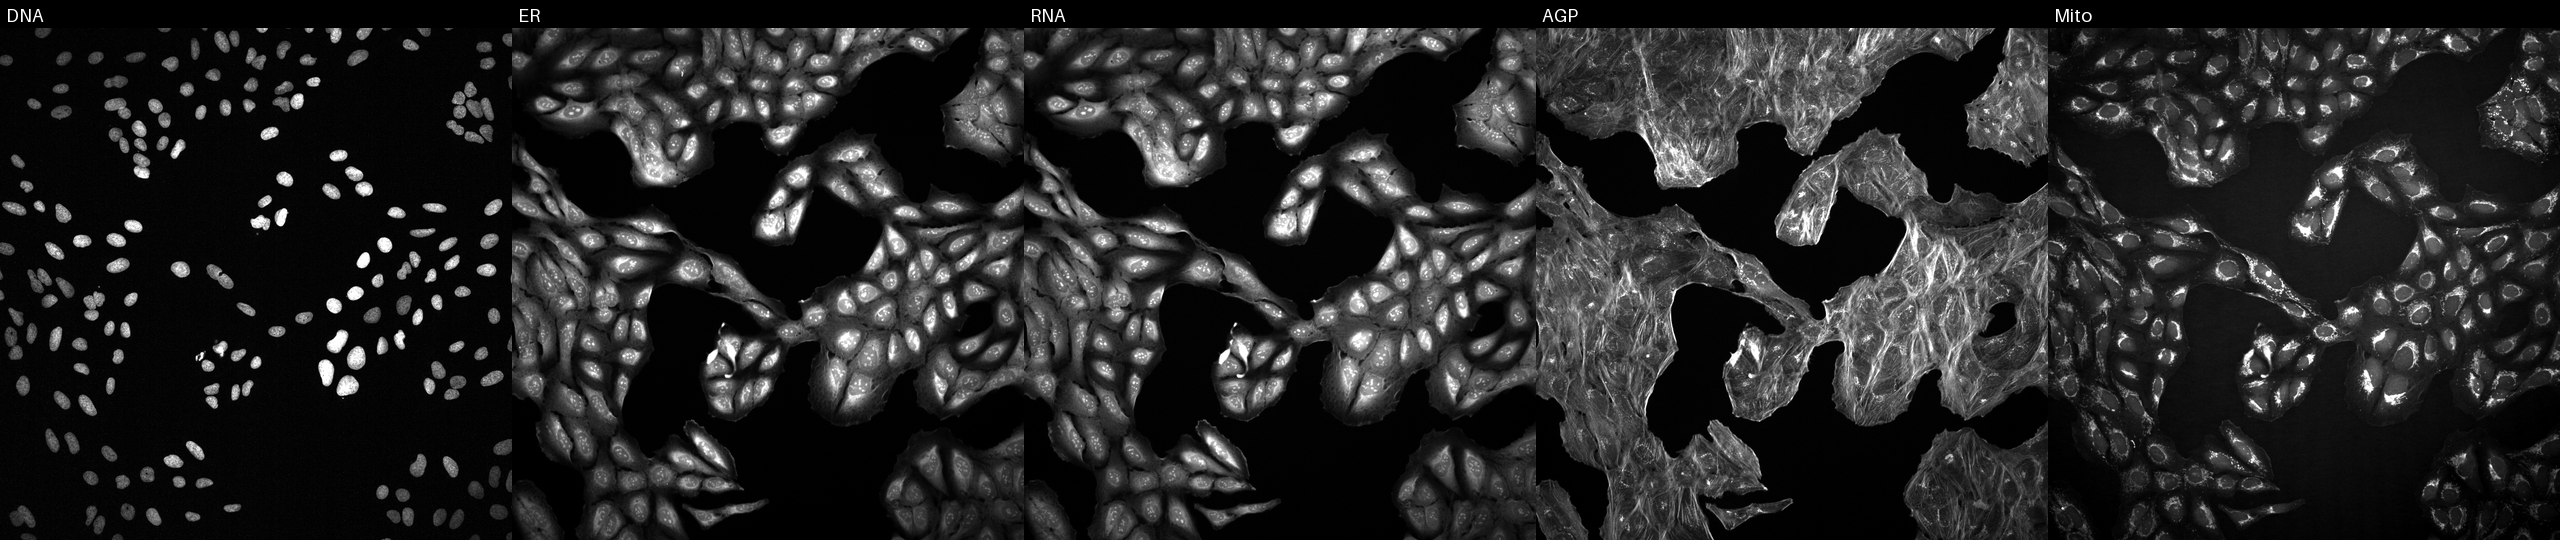
Five-channel Cell Painting image of U2OS cells perturbed with a small-molecule compound (InChIKey SNYBQIIVGREIAE-UHFFFAOYSA-N) (JUMP id JCP2022_084484). Panels show, left to right, DNA (nuclei); ER (endoplasmic reticulum); RNA (nucleoli and cytoplasmic RNA); AGP (actin cytoskeleton, Golgi, and plasma membrane); Mito (mitochondria).